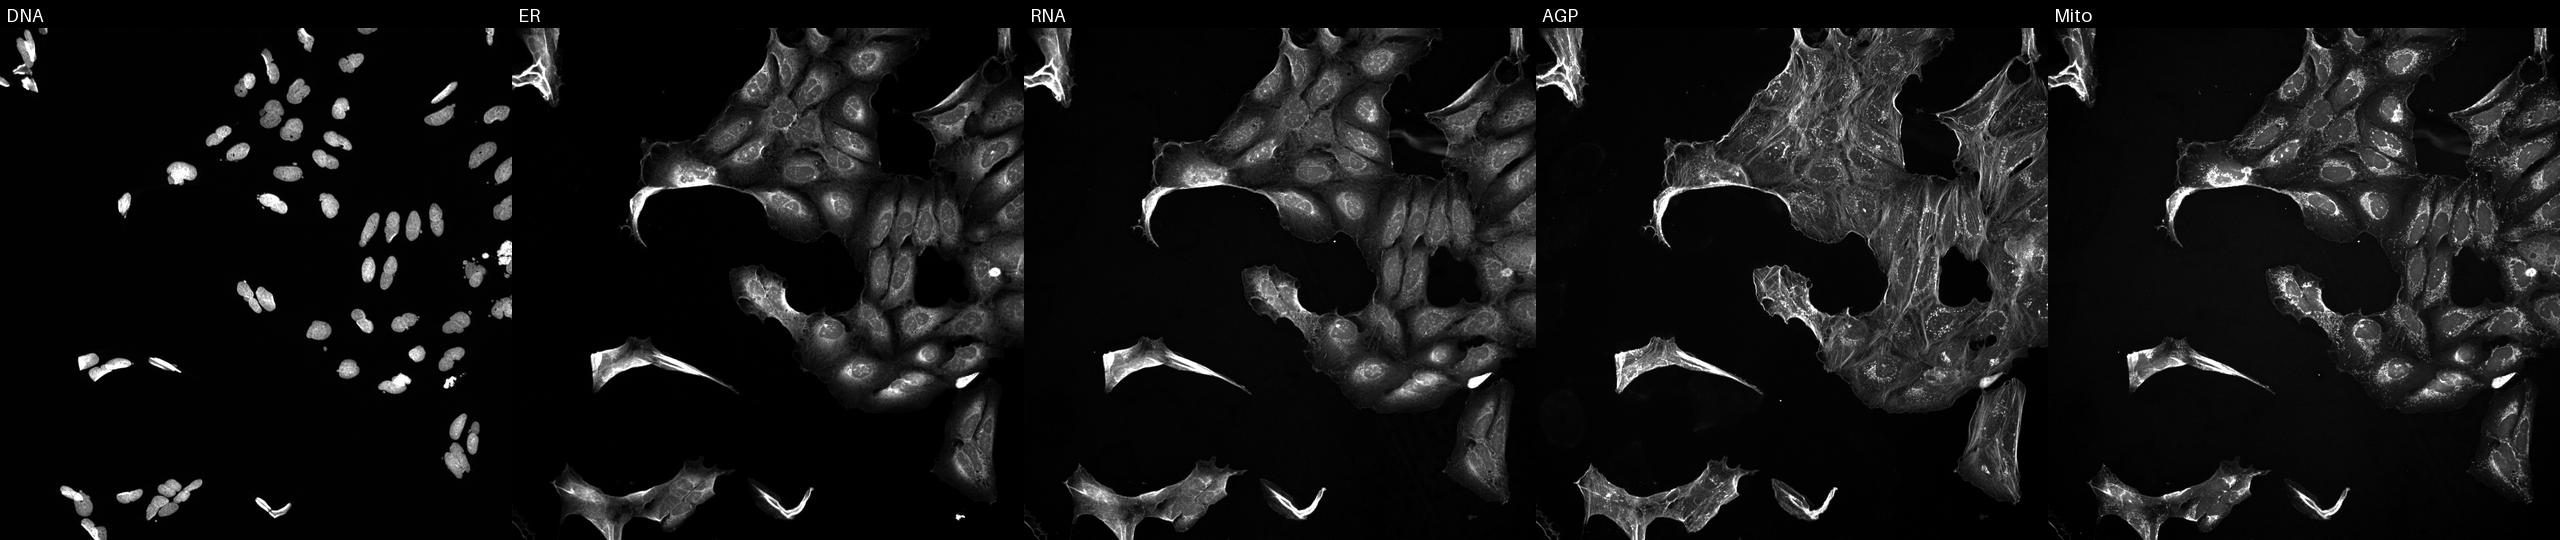
Five-channel Cell Painting image of U2OS cells treated with a small-molecule compound (InChIKey MJSHVHLADKXCML-UHFFFAOYSA-N) [SMILES: CCCCN=c1nc2c(c[nH]1)c(-c1ccc(CN3CCN(C)CC3)cc1)cn2C1CCC(O)CC1]. Channels (left→right): DNA, ER, RNA, AGP, and Mito.